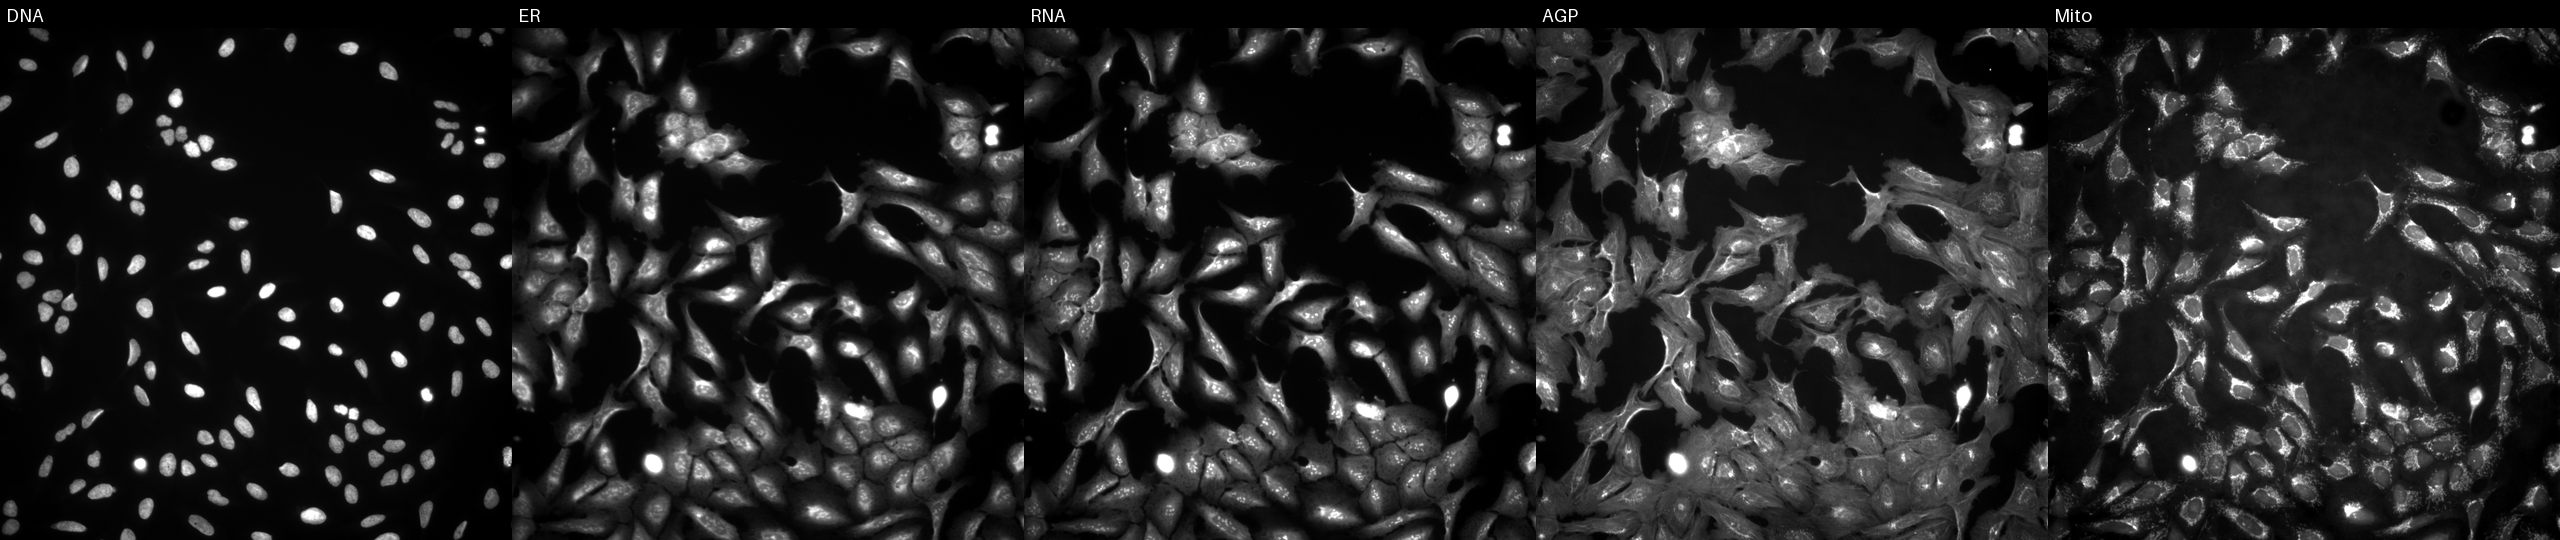
High-content fluorescence microscopy (Cell Painting). Cell line: U2OS. Perturbation: with FXYD6 overexpressed (ORF) (JUMP id JCP2022_903184). The five panels, left to right, show DNA, ER, RNA, AGP, and Mito.